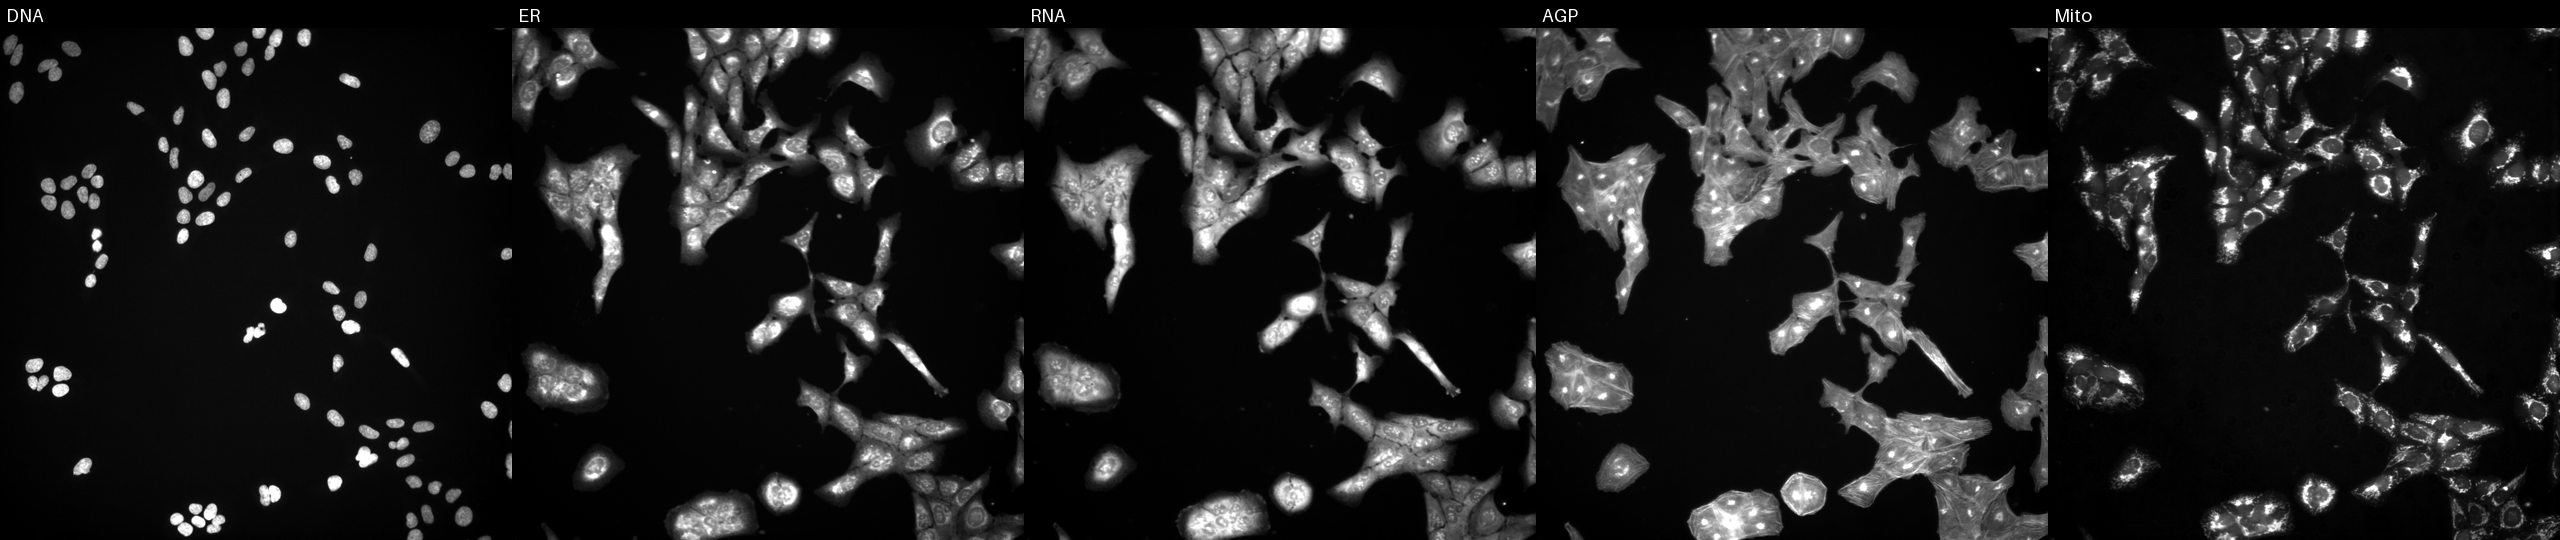
Five-channel Cell Painting image of U2OS cells exposed to a small-molecule compound (InChIKey YPHMISFOHDHNIV-UHFFFAOYSA-N) (JUMP id JCP2022_109917). The five panels, left to right, show Hoechst 33342, concanavalin A, SYTO 14, phalloidin and WGA, MitoTracker.